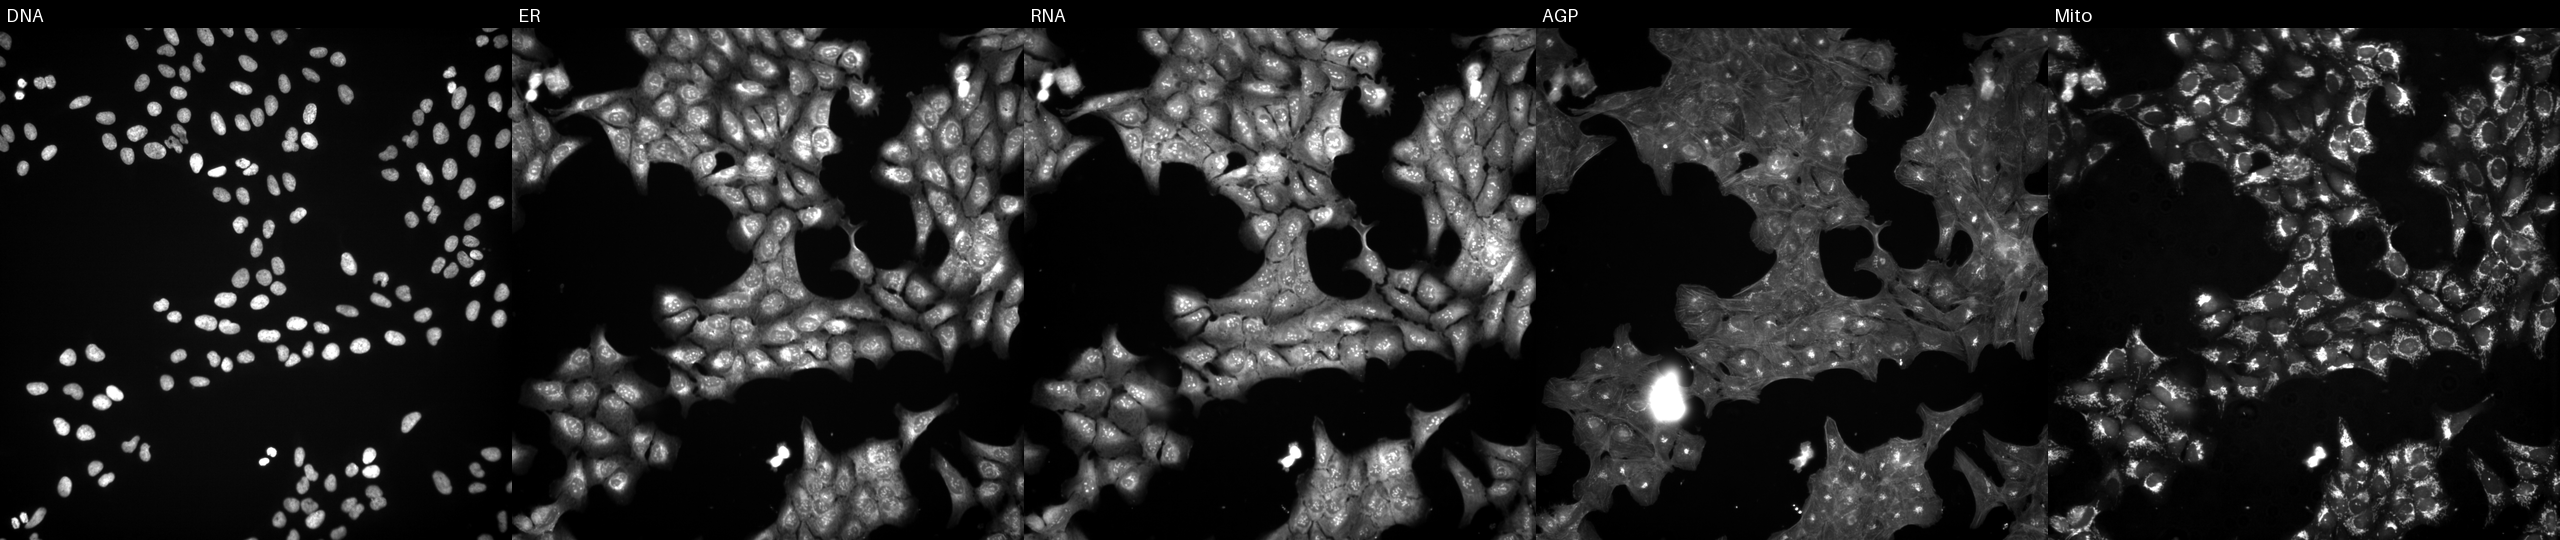
U2OS cells, Cell Painting assay, treated with a small-molecule compound (JUMP id JCP2022_056871). Channels (left→right): DNA (nuclei); ER (endoplasmic reticulum); RNA (nucleoli and cytoplasmic RNA); AGP (actin cytoskeleton, Golgi, and plasma membrane); Mito (mitochondria). Each panel is percentile-stretched 16-bit fluorescence. Source 3, plate BR5867a3, well C15.